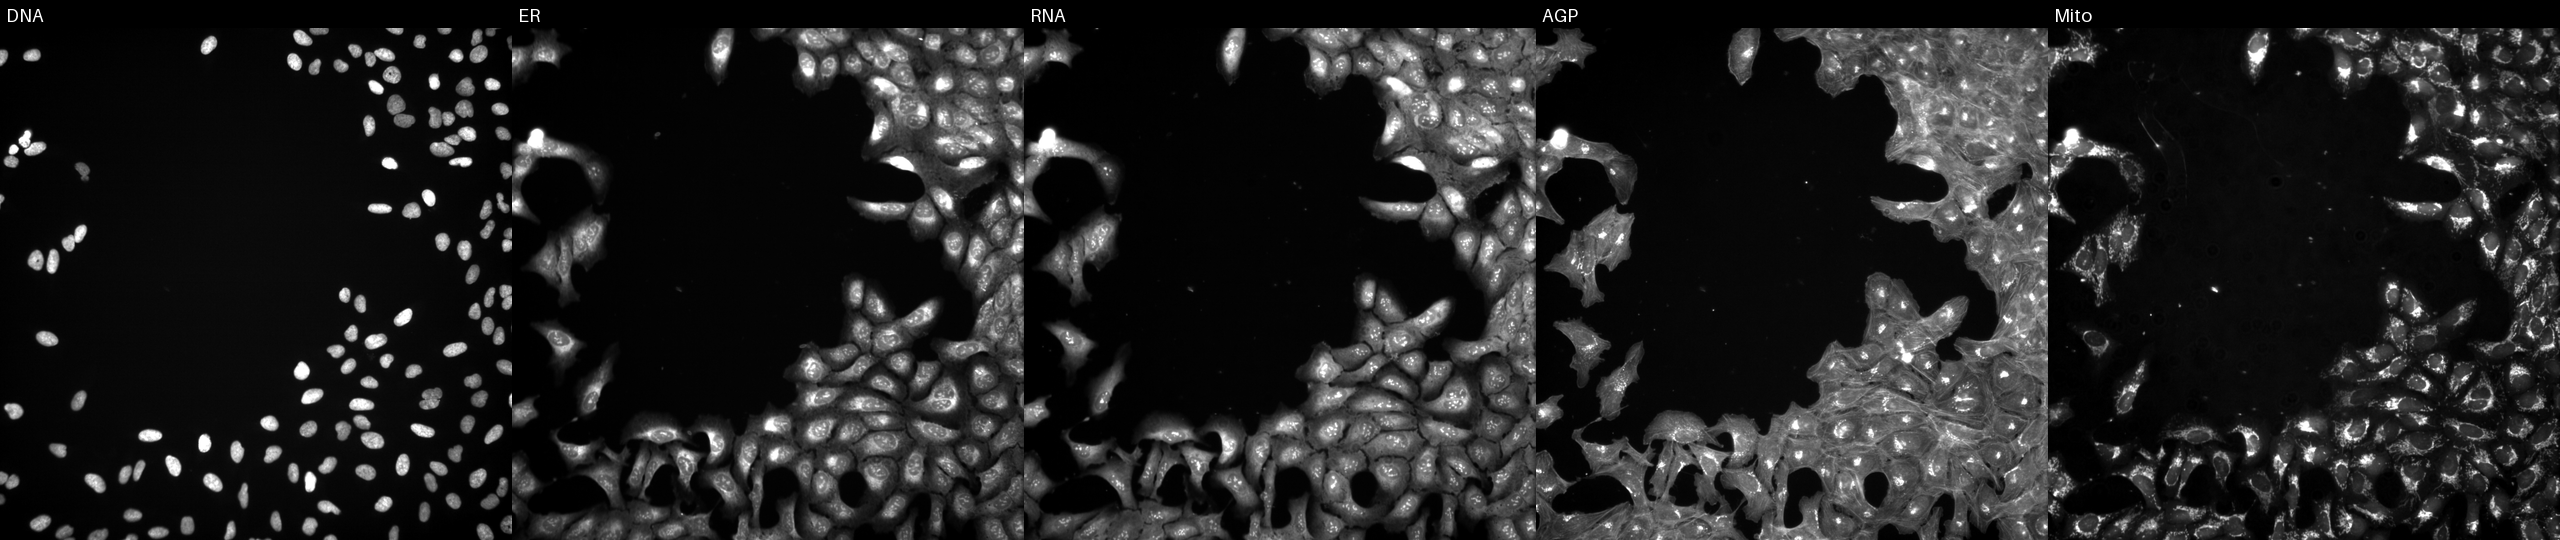
High-content fluorescence microscopy (Cell Painting). Cell line: U2OS. Perturbation: exposed to a small-molecule compound (InChIKey PWFKBCNVKFIJGN-UHFFFAOYSA-N) [SMILES: Cc1cccc(=NC(=O)COc2ccc(Br)cc2)[nH]1]. Channels (left→right): DNA (nuclei); ER (endoplasmic reticulum); RNA (nucleoli and cytoplasmic RNA); AGP (actin cytoskeleton, Golgi, and plasma membrane); Mito (mitochondria).